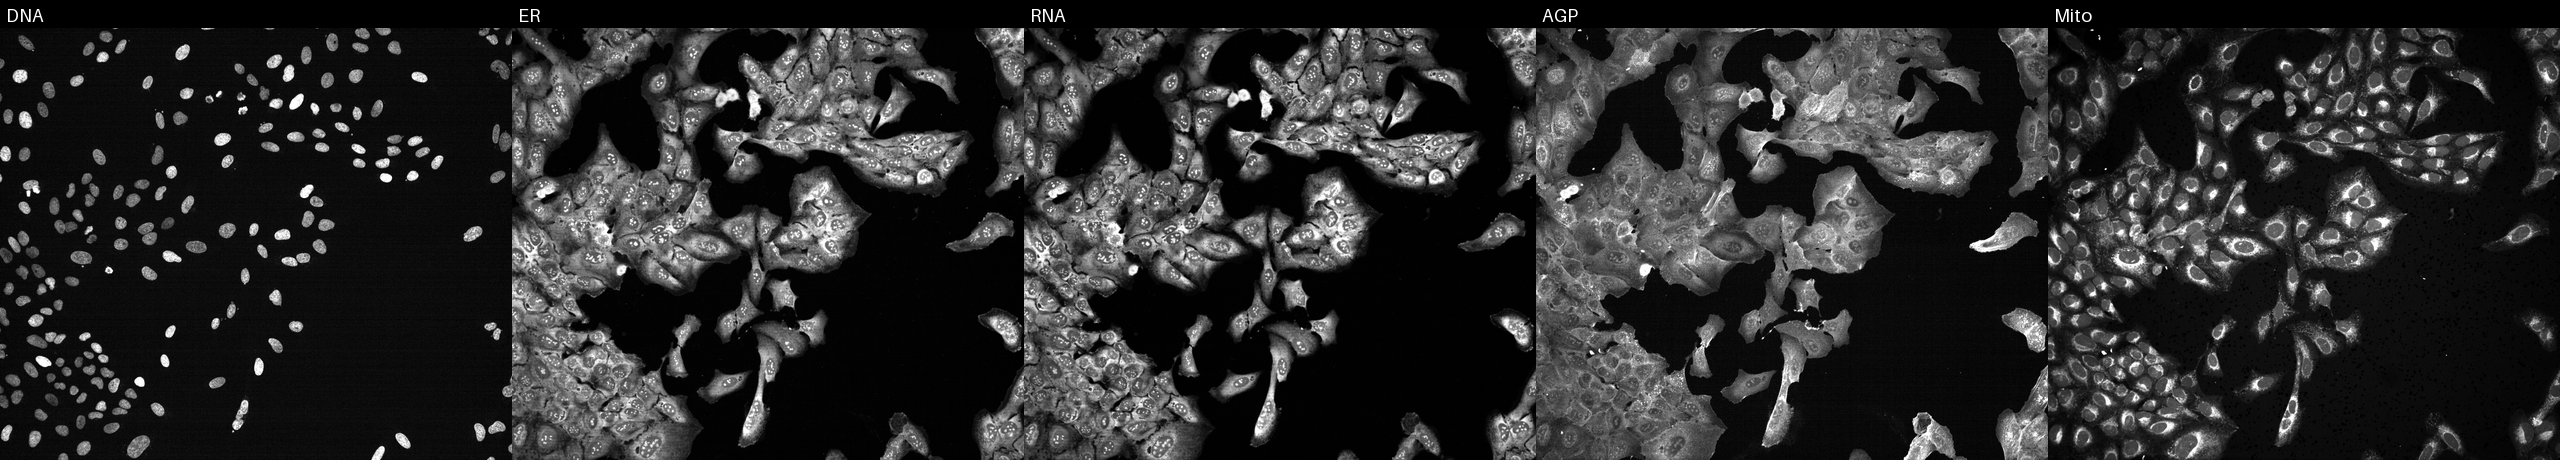
High-content fluorescence microscopy (Cell Painting). Cell line: U2OS. Perturbation: CRISPR-edited to disrupt PARP1 (JUMP id JCP2022_804923). Channels (left→right): DNA (nuclei); ER (endoplasmic reticulum); RNA (nucleoli and cytoplasmic RNA); AGP (actin cytoskeleton, Golgi, and plasma membrane); Mito (mitochondria).